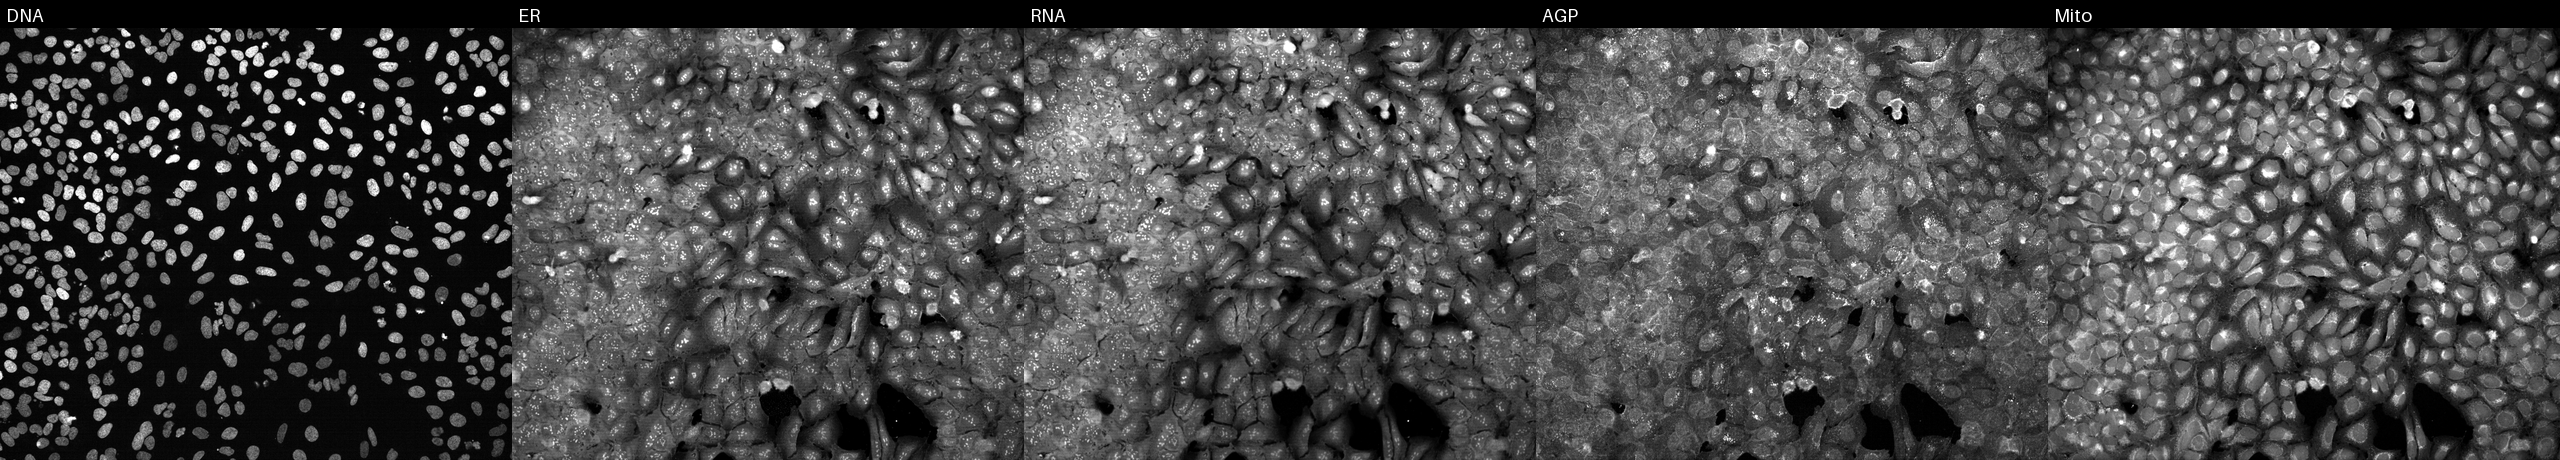
This image strip shows the five Cell Painting channels for a single field of U2OS cells with SLC26A2 knocked out by CRISPR. The five panels, left to right, show DNA, ER, RNA, AGP, and Mito. Source 13, plate CP-CC9-R1-01, well H12.